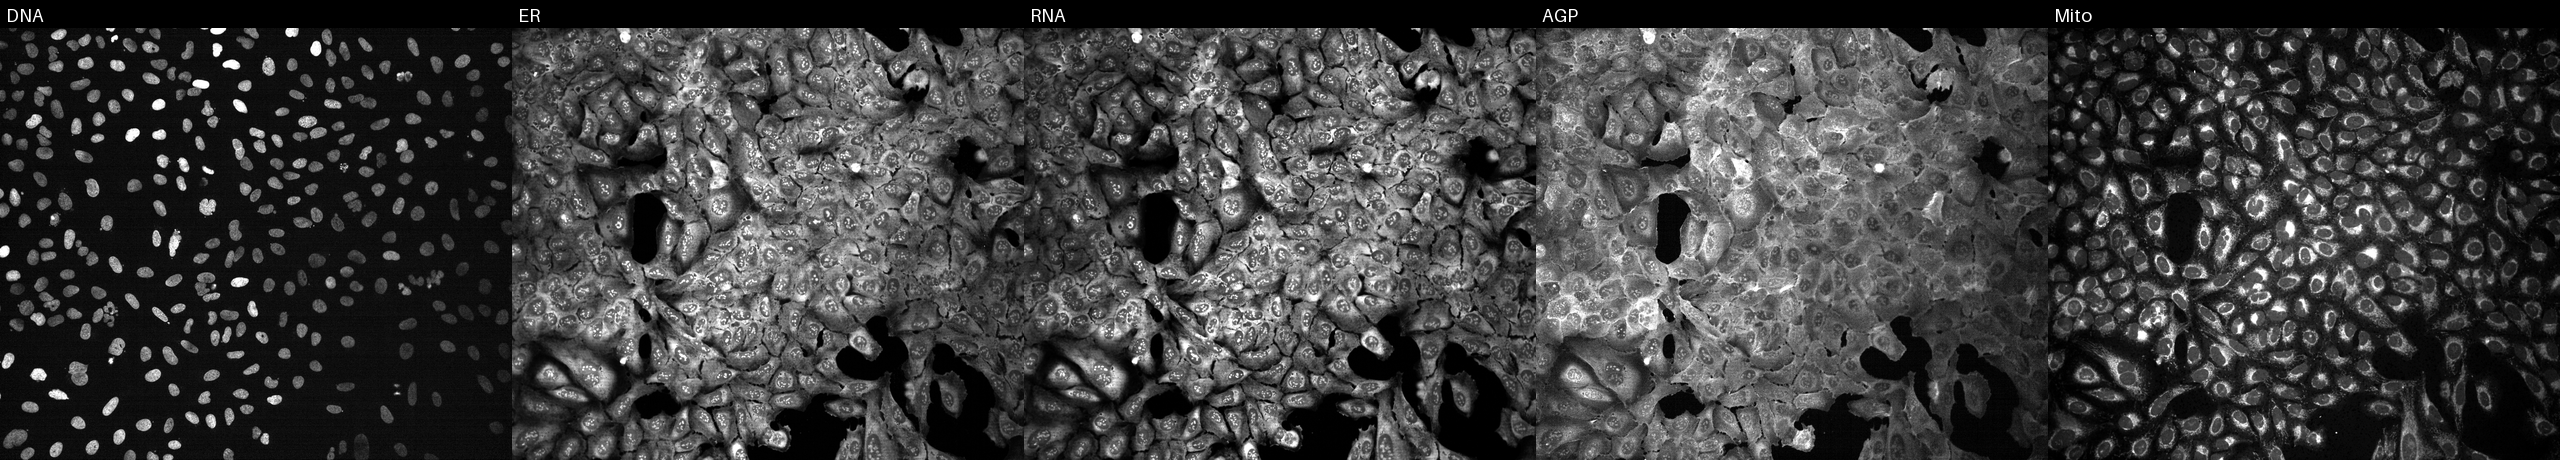
U2OS cells, Cell Painting assay, CRISPR-edited to disrupt KIF3A (JUMP id JCP2022_803681). From left to right: Hoechst 33342, concanavalin A, SYTO 14, phalloidin and WGA, MitoTracker. Each panel is percentile-stretched 16-bit fluorescence. Source 13, plate CP-CC9-R3-01, well D21.